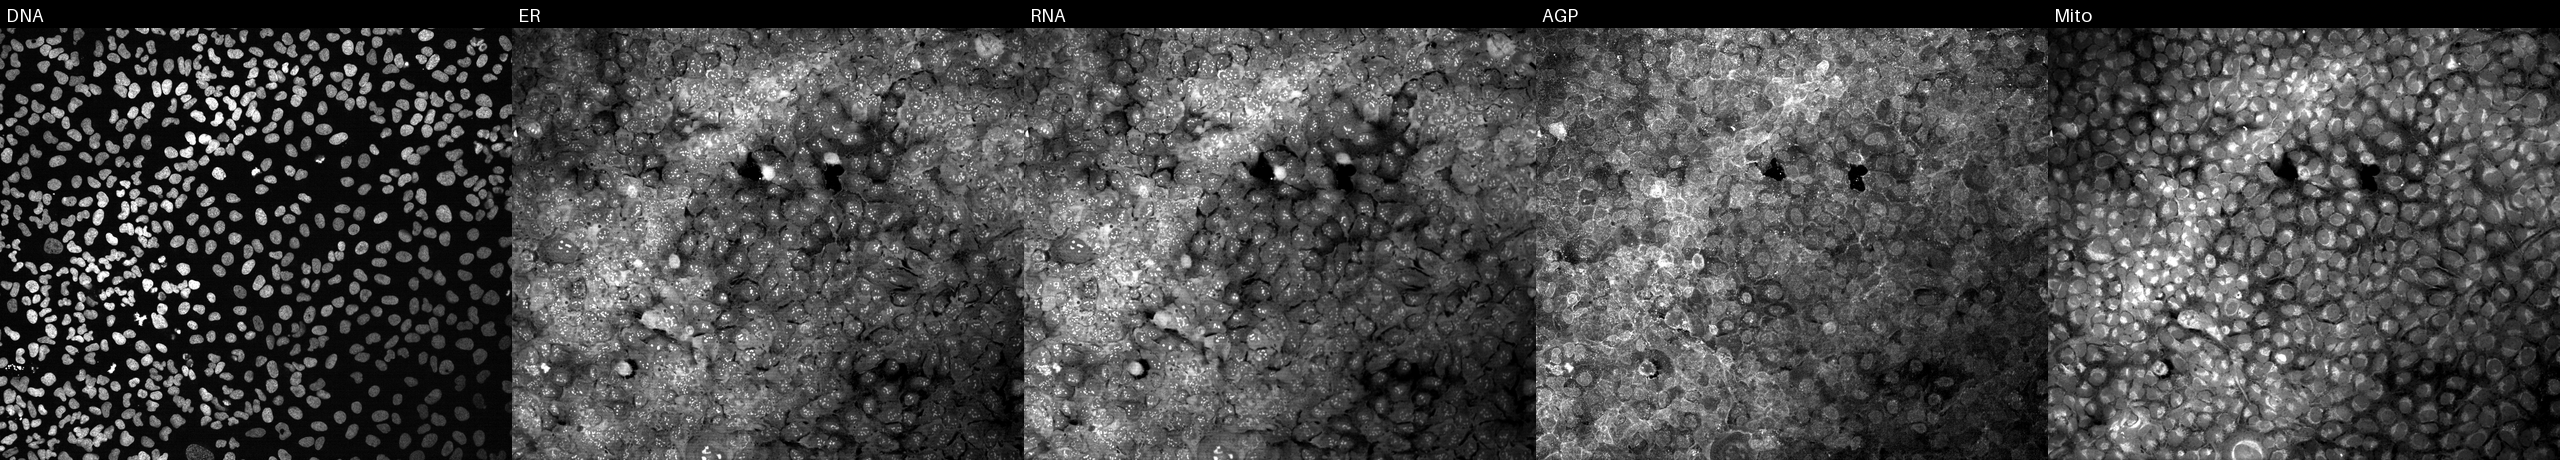
This image strip shows the five Cell Painting channels for a single field of U2OS cells exposed to DMSO alone as a negative control. The five panels, left to right, show DNA (nuclei); ER (endoplasmic reticulum); RNA (nucleoli and cytoplasmic RNA); AGP (actin cytoskeleton, Golgi, and plasma membrane); Mito (mitochondria). Source 13, plate CP-CC9-R1-02, well H23.